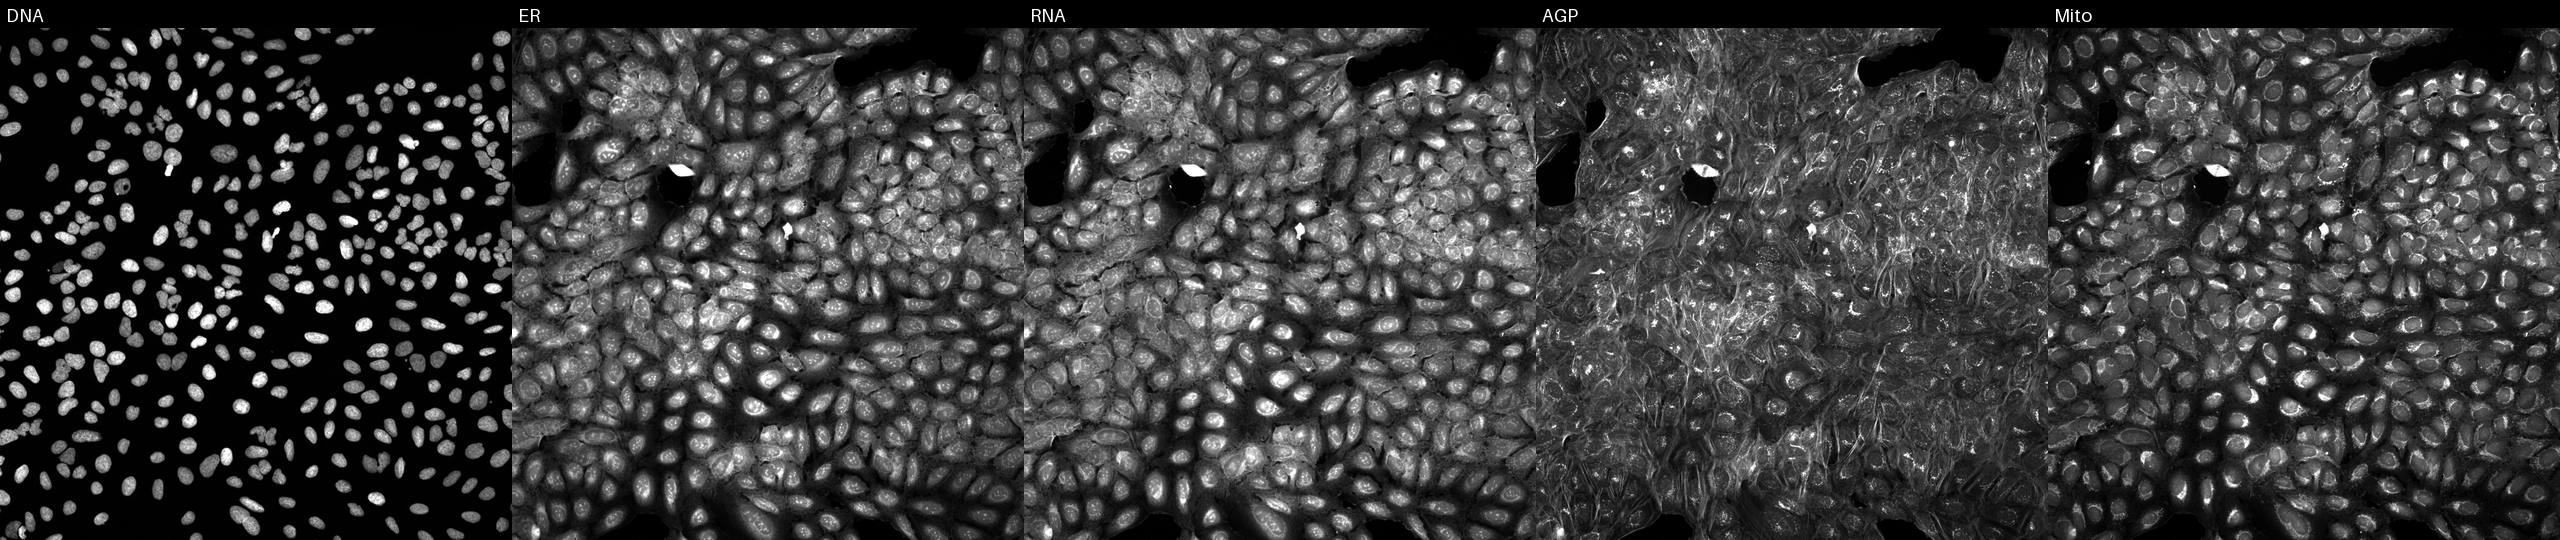
Five-channel Cell Painting image of U2OS cells treated with a small-molecule compound. Channels (left→right): DNA (nuclei); ER (endoplasmic reticulum); RNA (nucleoli and cytoplasmic RNA); AGP (actin cytoskeleton, Golgi, and plasma membrane); Mito (mitochondria).